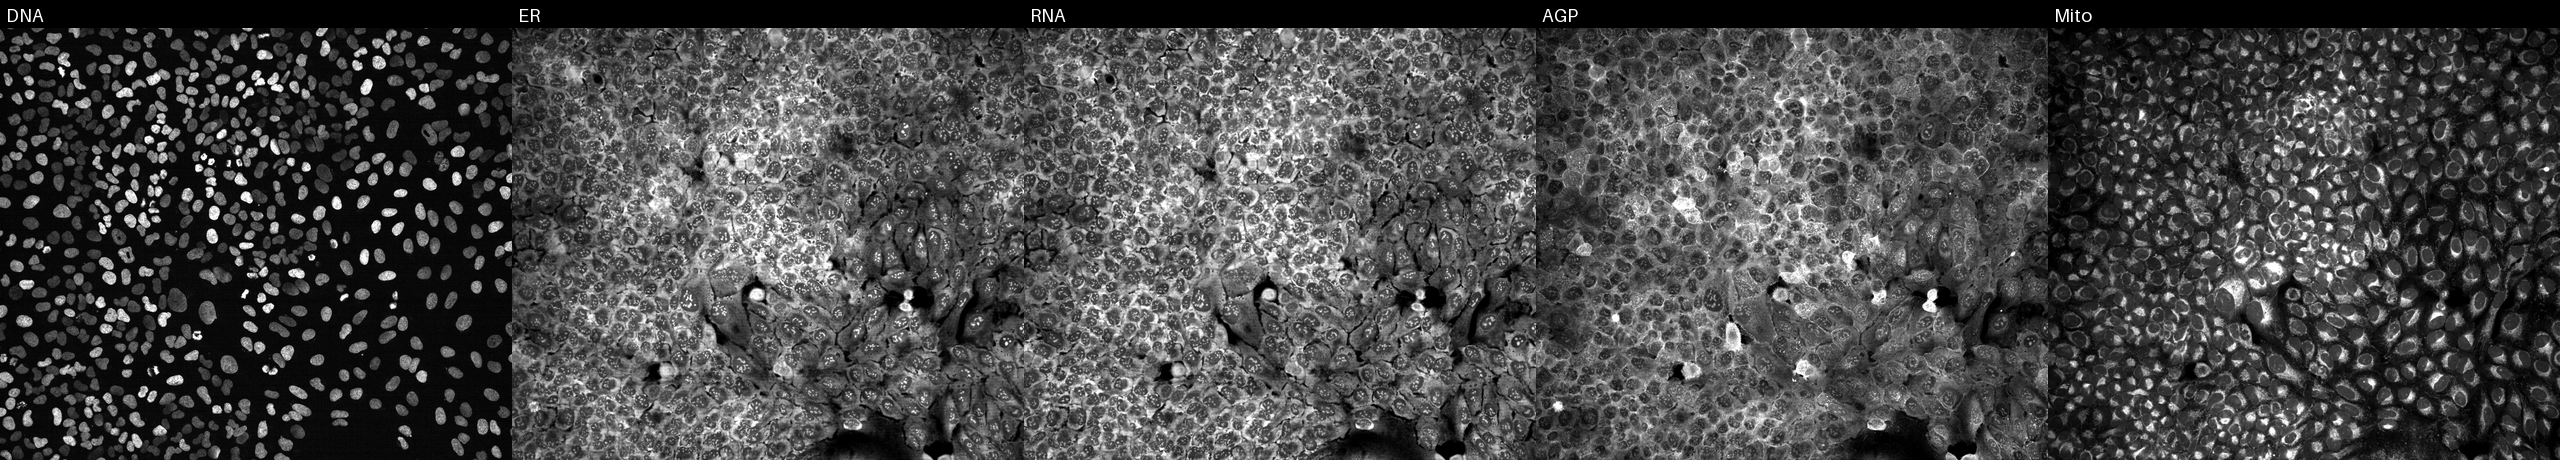
U2OS cells, Cell Painting assay, with a non-targeting CRISPR guide (negative control). Channels (left→right): Hoechst 33342, concanavalin A, SYTO 14, phalloidin and WGA, MitoTracker. Each panel is percentile-stretched 16-bit fluorescence.